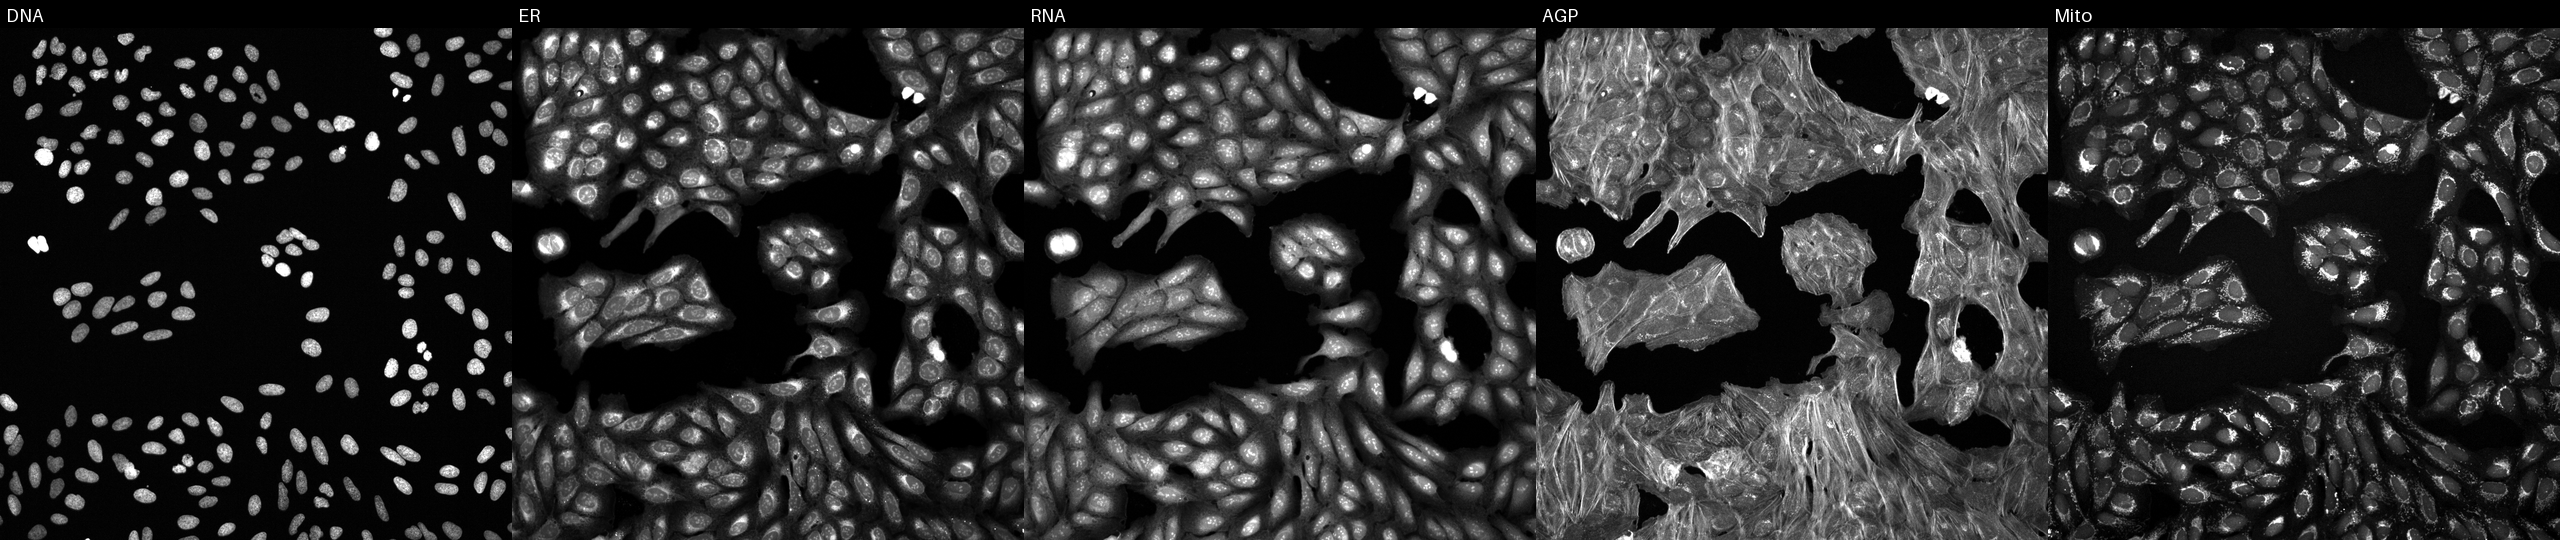
JUMP Cell Painting — COMPOUND plate. U2OS cells treated with a small-molecule compound [SMILES: COc1cccc2c1Oc1ncccc1N(c1ccc(C(=O)NCCN(C)C)s1)C2]. Panels show, left to right, DNA, ER, RNA, AGP, and Mito.